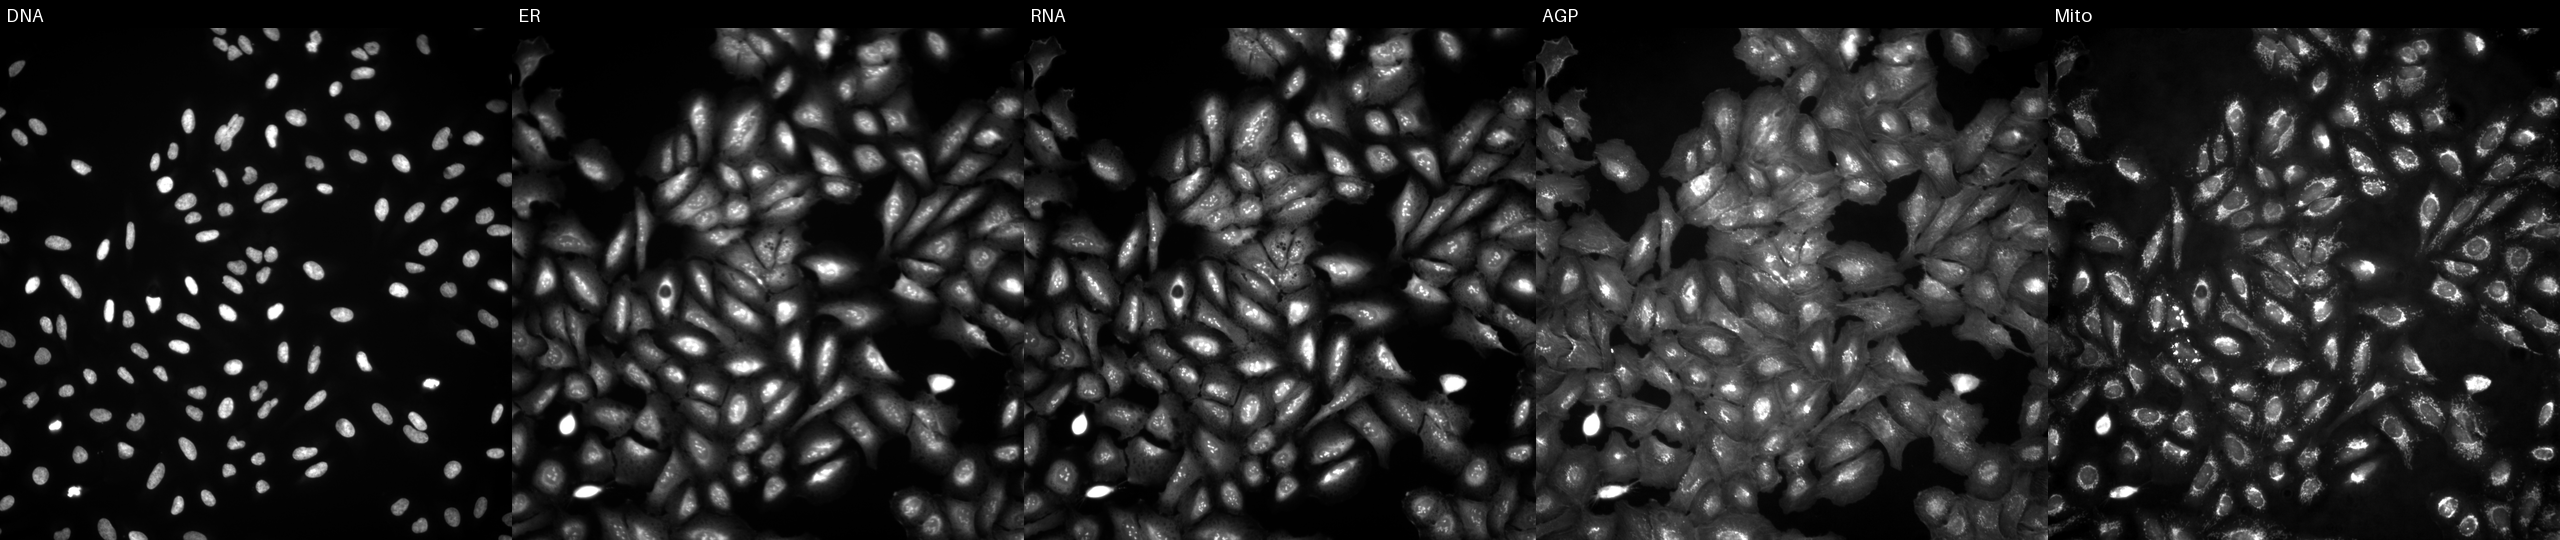
U2OS cells, Cell Painting assay, with DYRK2 overexpressed (ORF). The five panels, left to right, show DNA, ER, RNA, AGP, and Mito. Each panel is percentile-stretched 16-bit fluorescence. Source 4, plate BR00124787, well D08.